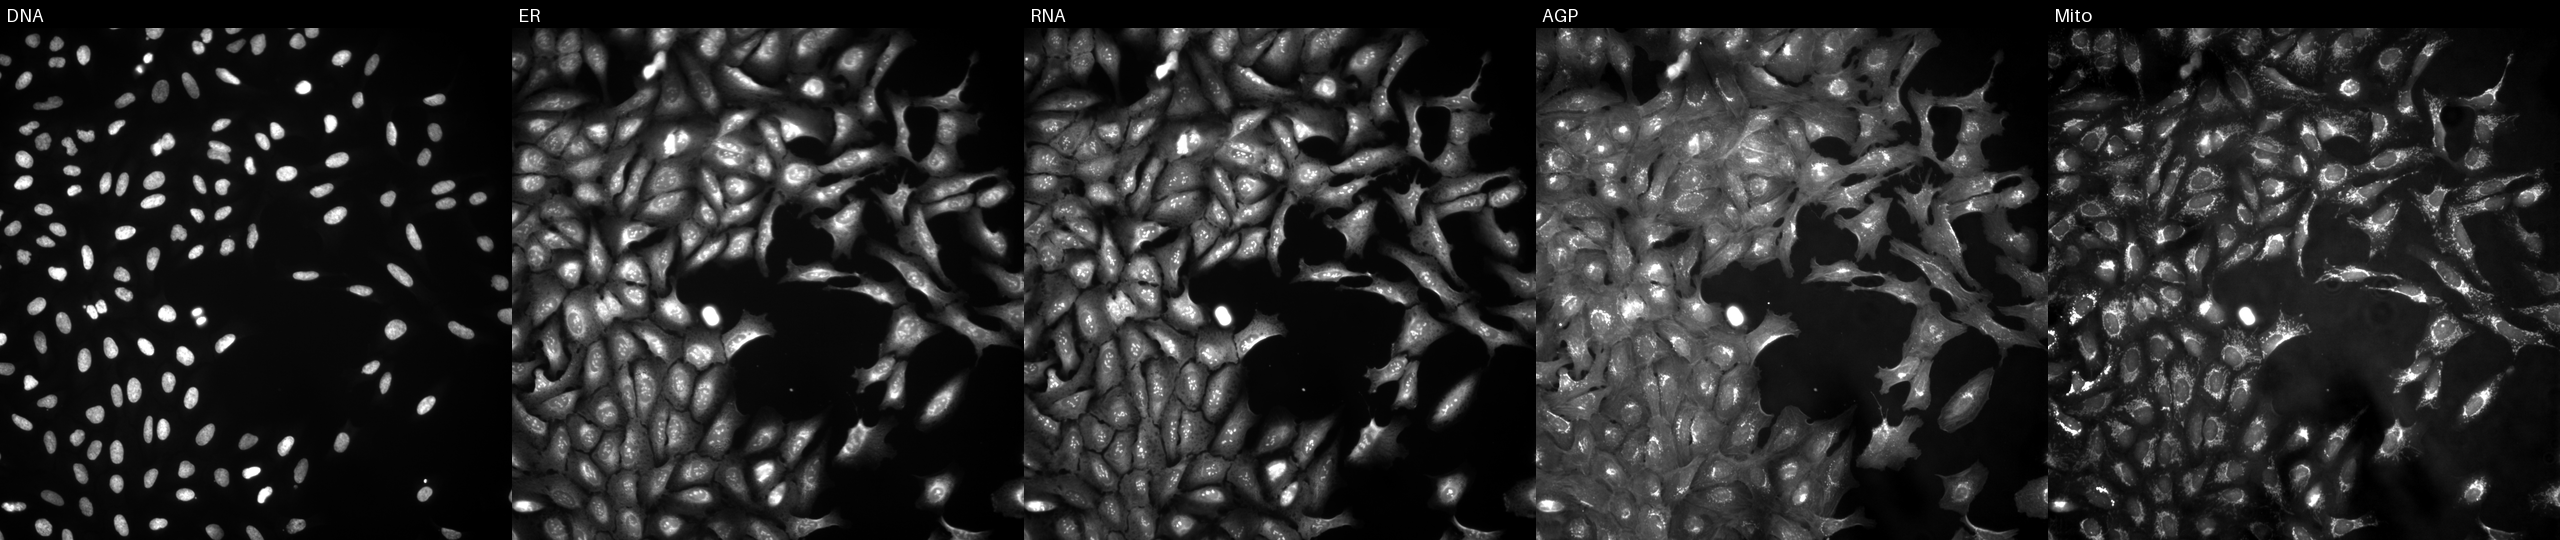
Five-channel Cell Painting image of U2OS cells with ANKRD16 overexpressed (ORF). From left to right: Hoechst 33342, concanavalin A, SYTO 14, phalloidin and WGA, MitoTracker. Source 4, plate BR00121543, well E13.